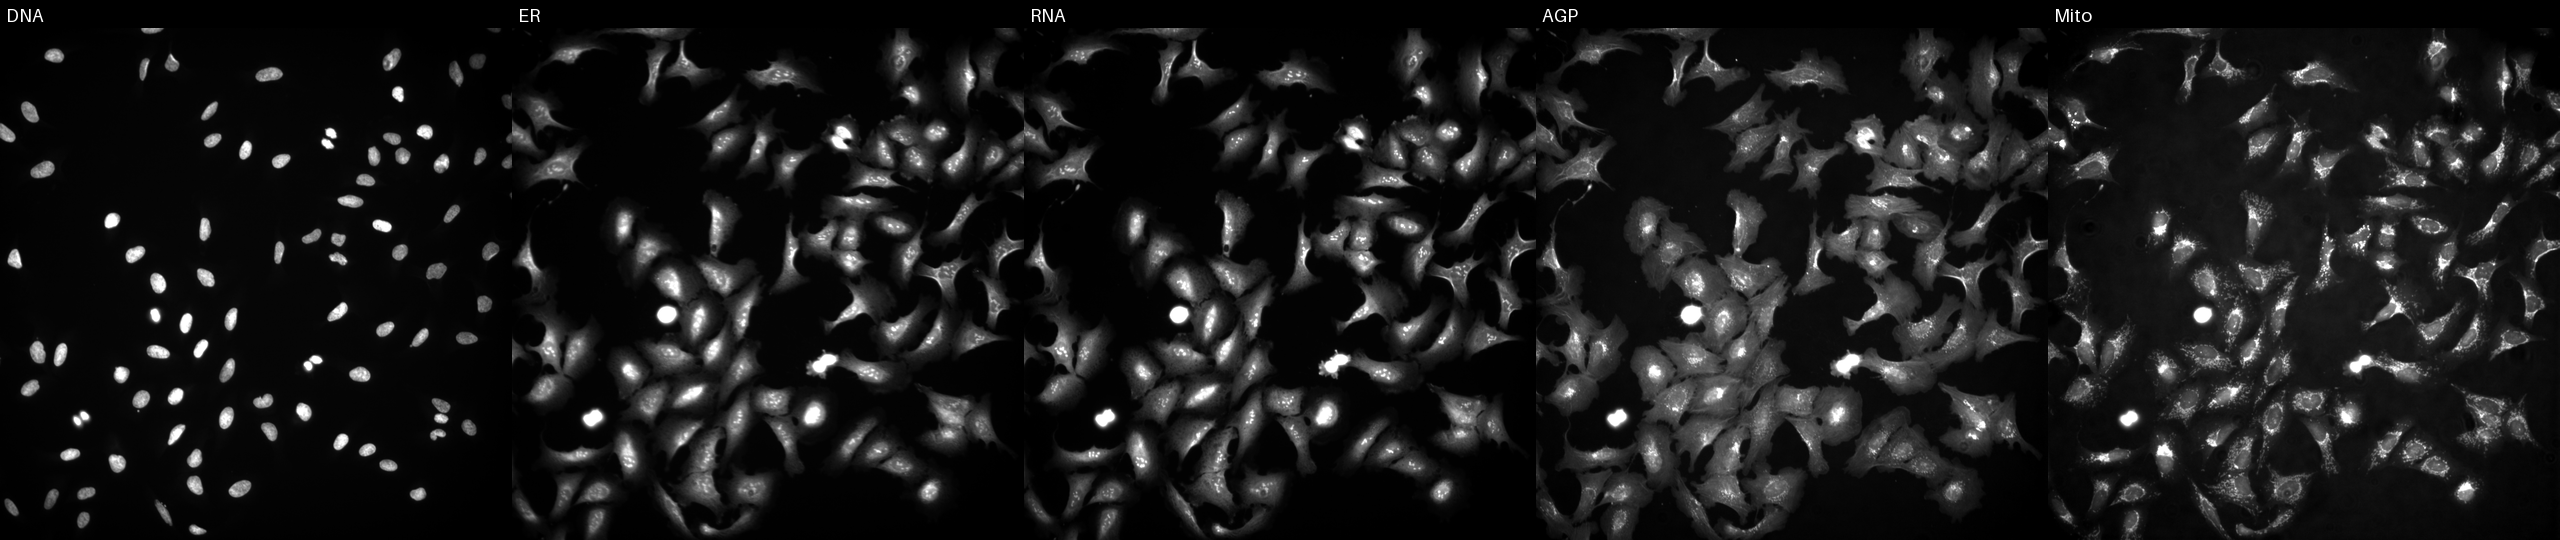
U2OS cells, Cell Painting assay, overexpressing LINC00471 via ORF transduction (JUMP id JCP2022_909603). From left to right: DNA (nuclei); ER (endoplasmic reticulum); RNA (nucleoli and cytoplasmic RNA); AGP (actin cytoskeleton, Golgi, and plasma membrane); Mito (mitochondria). Each panel is percentile-stretched 16-bit fluorescence. Source 4, plate BR00124787, well M02.